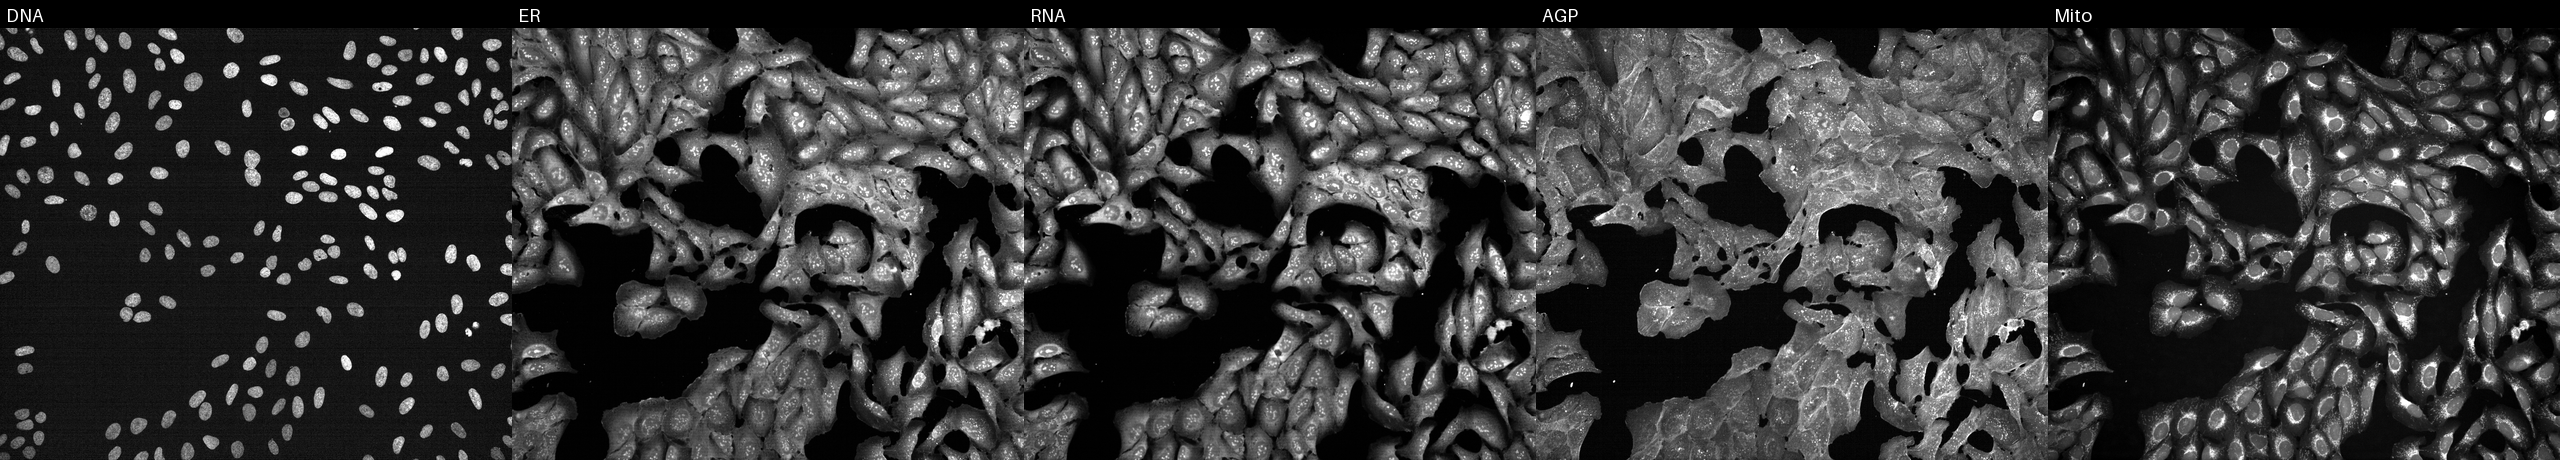
This image strip shows the five Cell Painting channels for a single field of U2OS cells exposed to a small-molecule compound [SMILES: O=C(O)c1ccc(-n2nc(-c3ccccc3O)nc2-c2ccccc2O)cc1] (JUMP id JCP2022_007613). The five panels, left to right, show Hoechst 33342, concanavalin A, SYTO 14, phalloidin and WGA, MitoTracker.